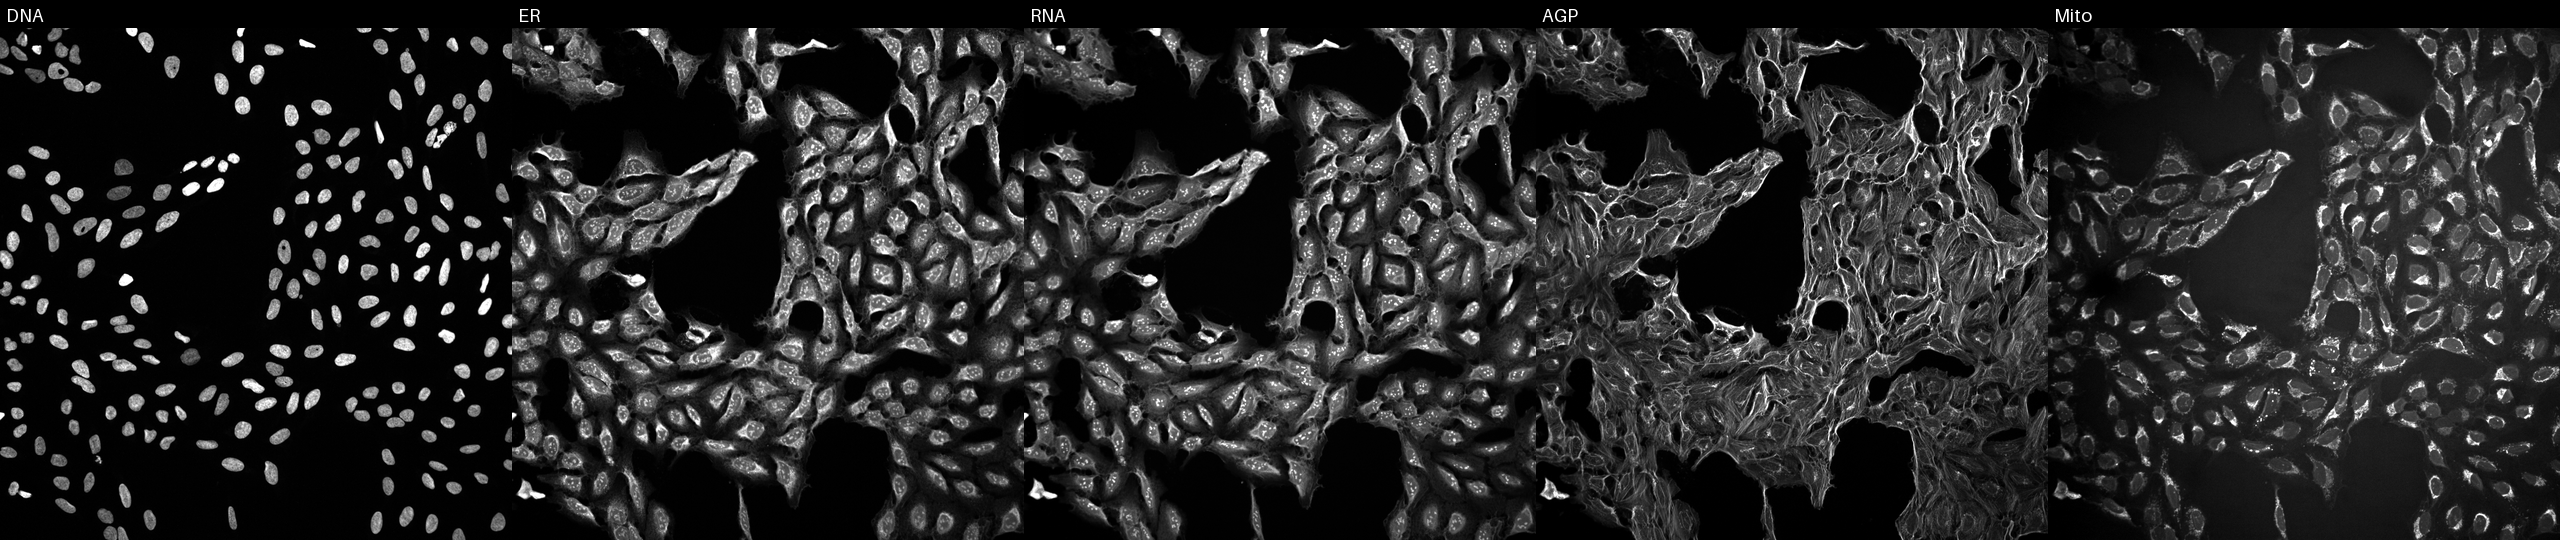
JUMP Cell Painting — TARGET2 plate. U2OS cells treated with a small-molecule compound (InChIKey DTGLZDAWLRGWQN-UHFFFAOYSA-N). Panels show, left to right, DNA (nuclei); ER (endoplasmic reticulum); RNA (nucleoli and cytoplasmic RNA); AGP (actin cytoskeleton, Golgi, and plasma membrane); Mito (mitochondria).